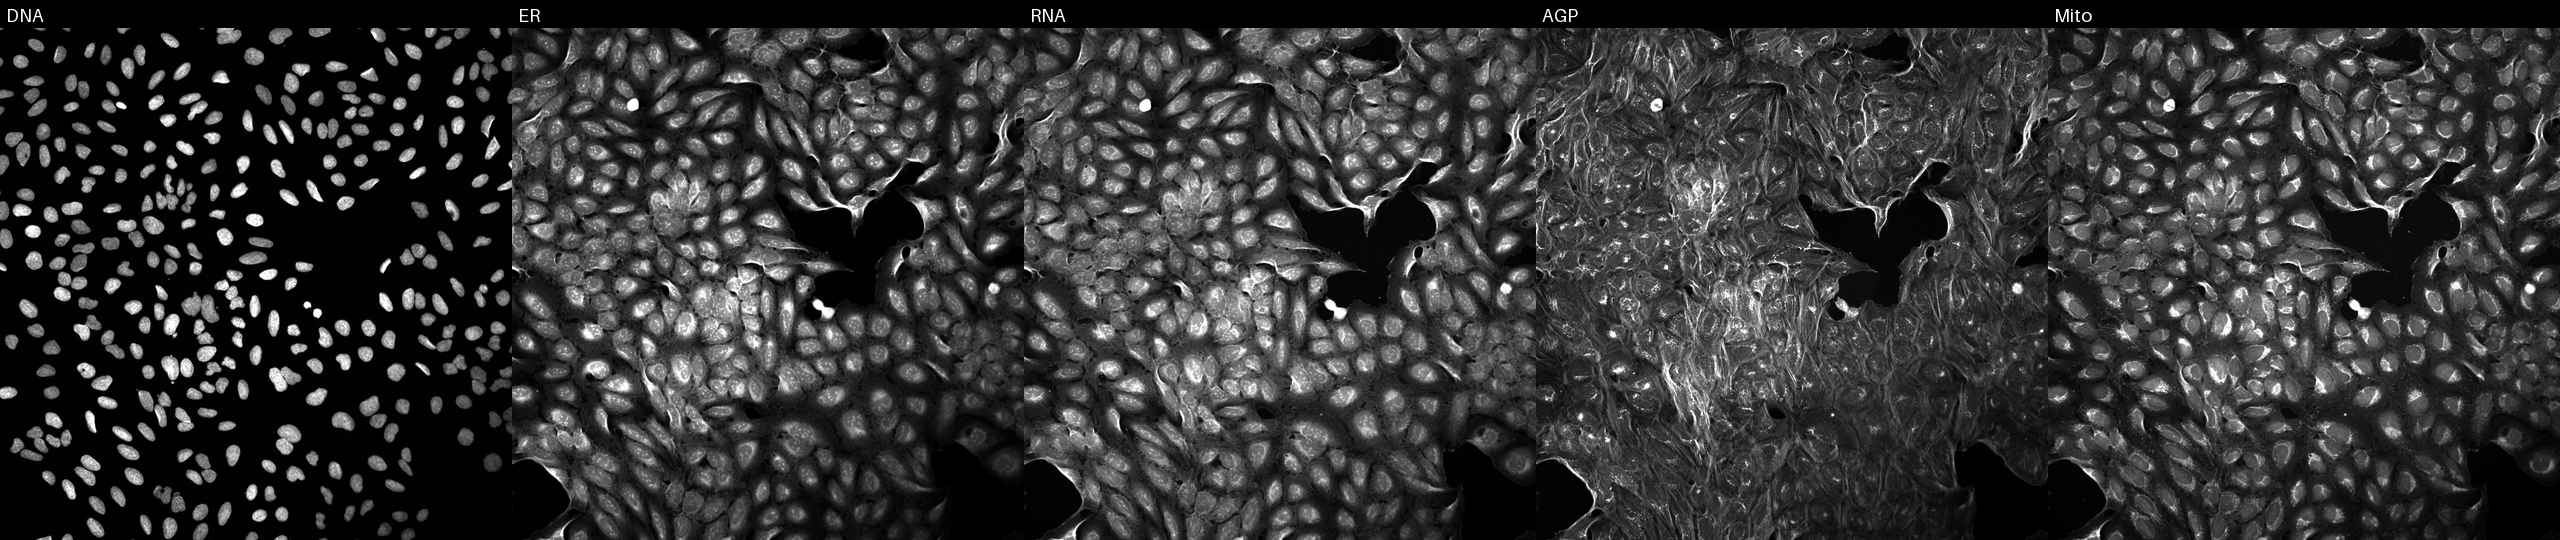
Five-channel Cell Painting image of U2OS cells perturbed with a small-molecule compound (InChIKey ZPBHINXHGPMFIS-UHFFFAOYSA-N) (JUMP id JCP2022_114758). Panels show, left to right, DNA, ER, RNA, AGP, and Mito.